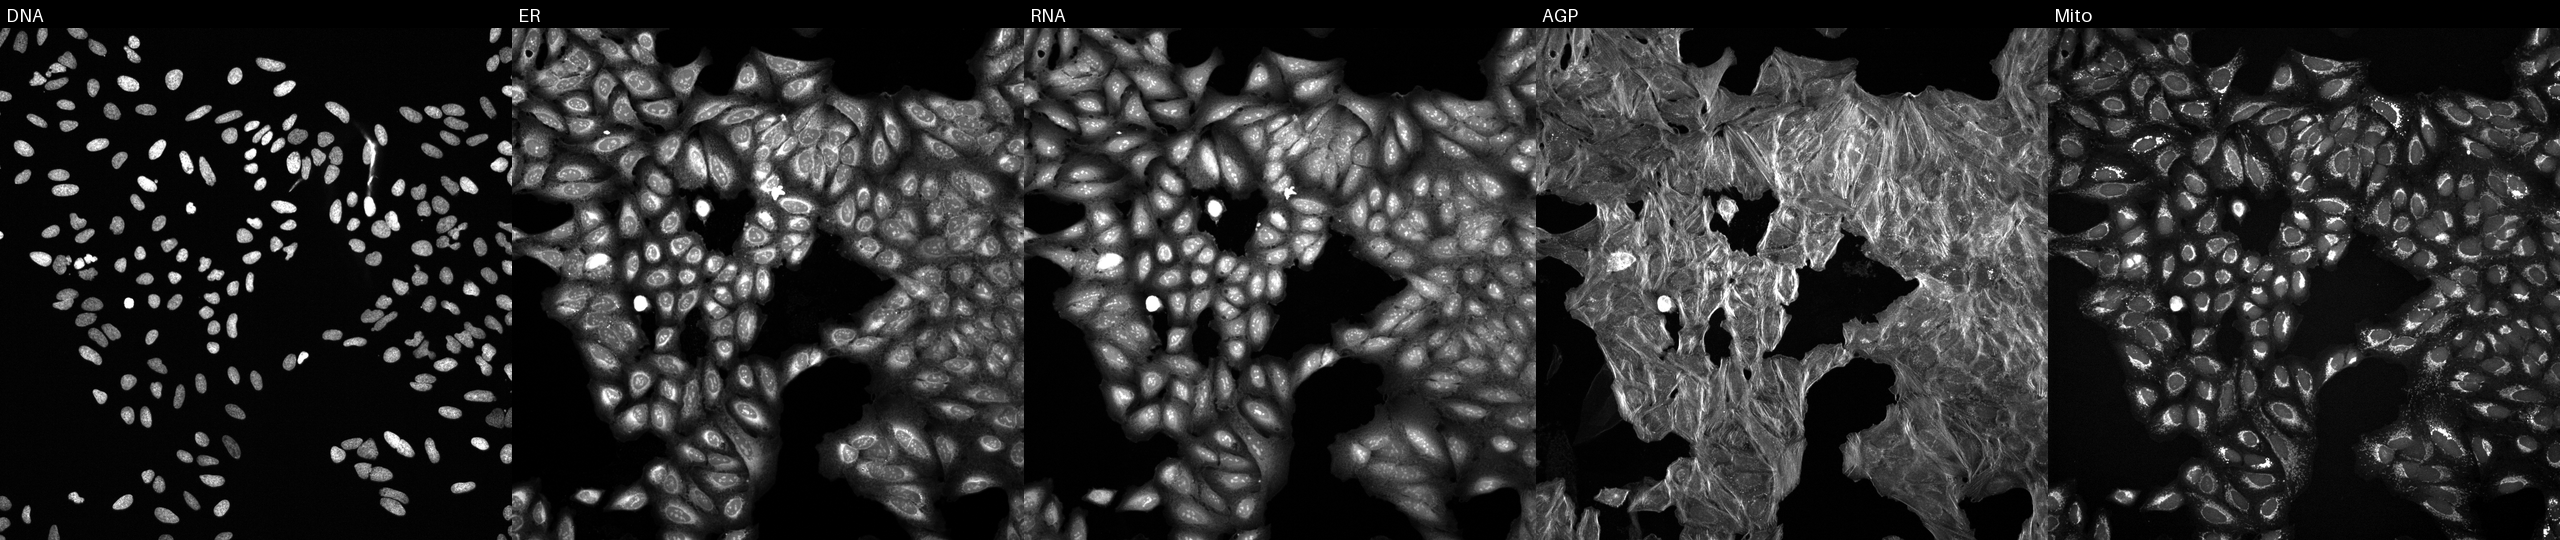
High-content fluorescence microscopy (Cell Painting). Cell line: U2OS. Perturbation: perturbed with a small-molecule compound (JUMP id JCP2022_015955). Channels (left→right): DNA, ER, RNA, AGP, and Mito. Source 6, plate 110000293081, well N08.